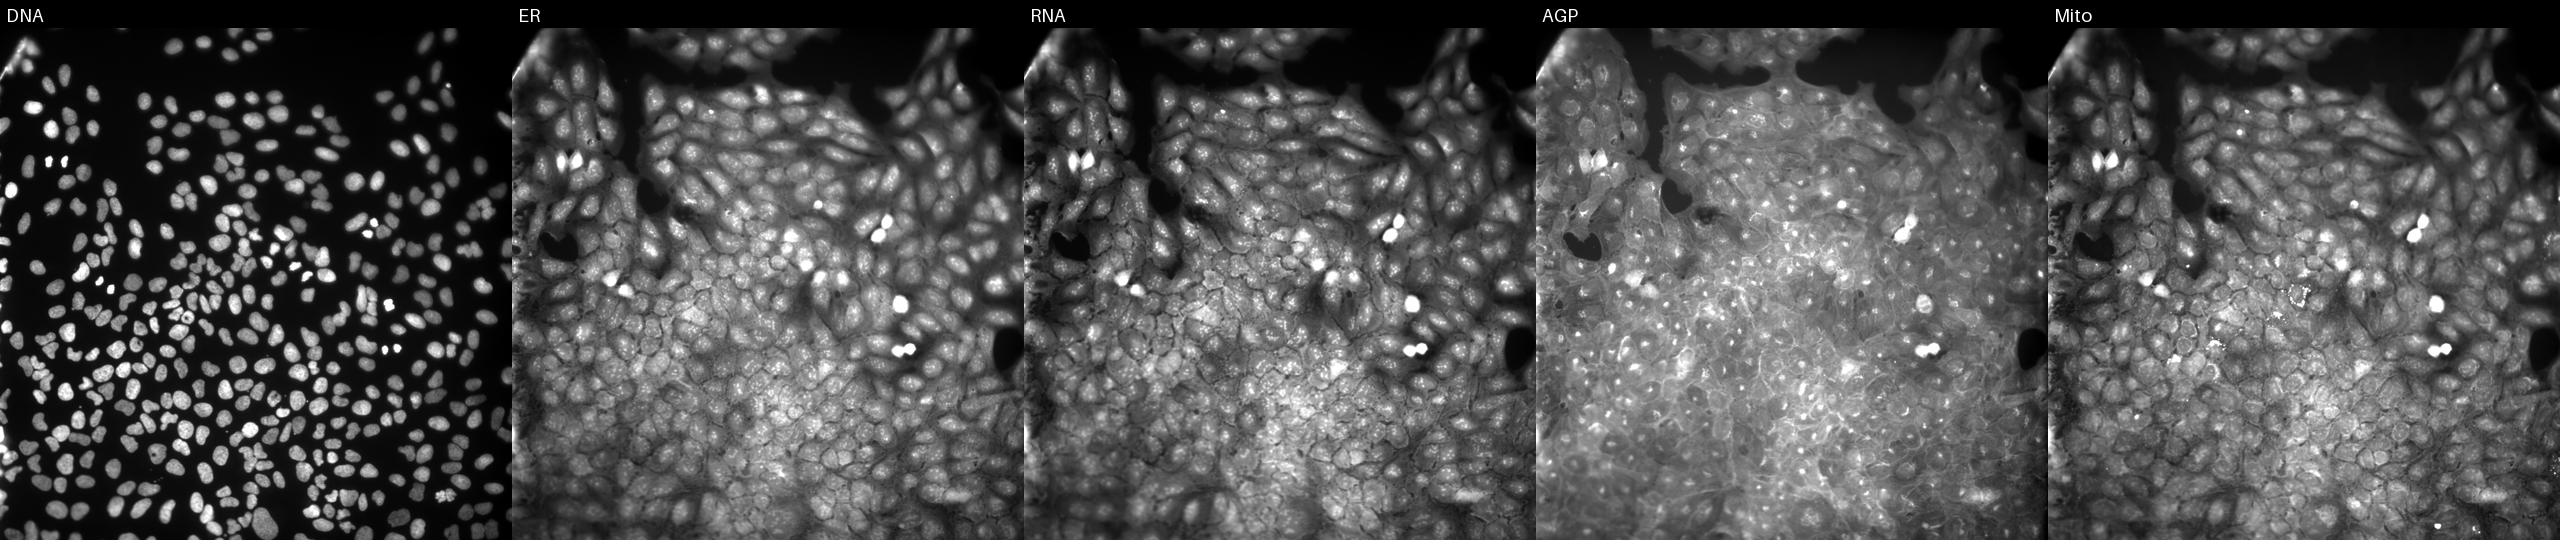
JUMP Cell Painting — COMPOUND plate. U2OS cells exposed to a small-molecule compound (InChIKey FLIBDYXZBXLFMW-UHFFFAOYSA-N) (JUMP id JCP2022_021372). Channels (left→right): DNA (nuclei); ER (endoplasmic reticulum); RNA (nucleoli and cytoplasmic RNA); AGP (actin cytoskeleton, Golgi, and plasma membrane); Mito (mitochondria). Source 9, plate GR00003381, well AE03.